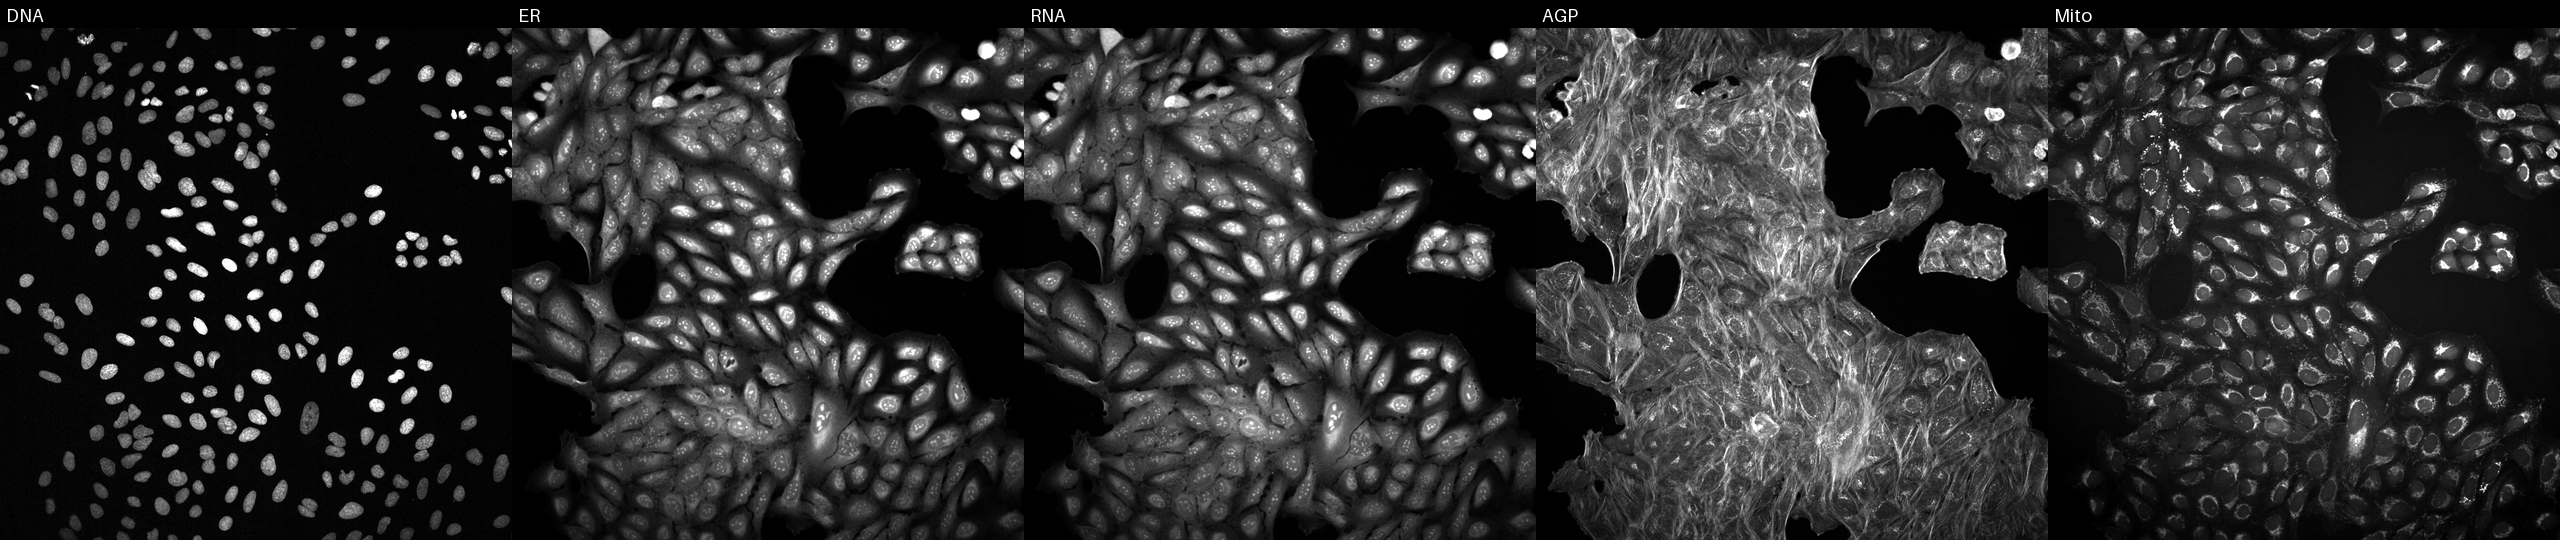
High-content fluorescence microscopy (Cell Painting). Cell line: U2OS. Perturbation: treated with a small-molecule compound [SMILES: O=C(Nc1ccccc1)N1C2OCCCC2CN1c1ccccc1] (JUMP id JCP2022_065765). The five panels, left to right, show Hoechst 33342, concanavalin A, SYTO 14, phalloidin and WGA, MitoTracker. Source 2, plate 1053601763, well A05.